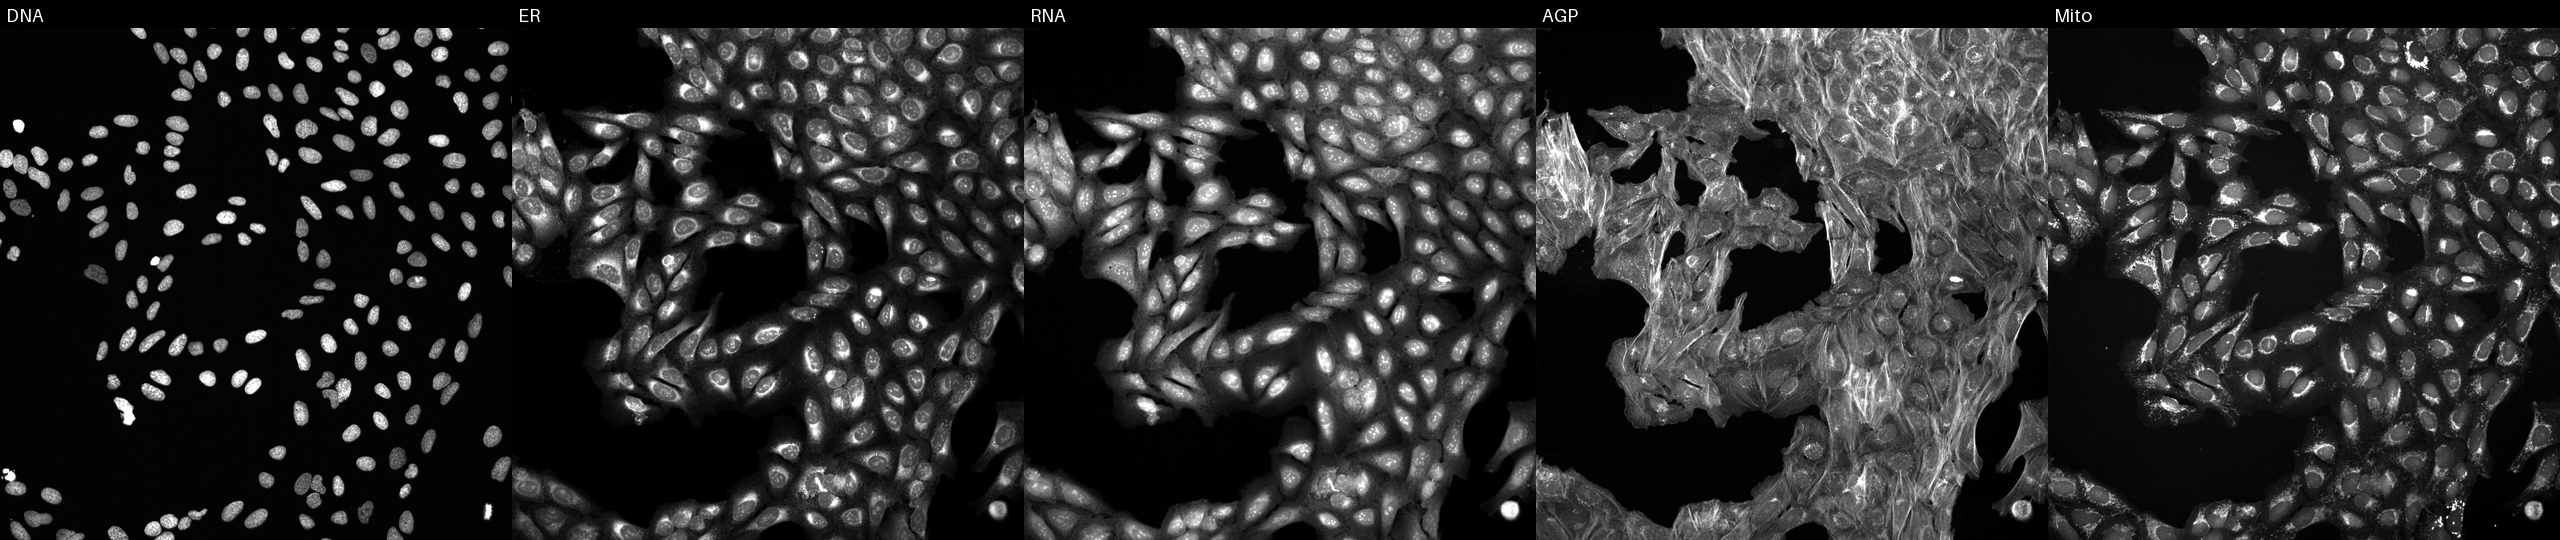
Five-channel Cell Painting image of U2OS cells perturbed with a small-molecule compound (InChIKey QVZCXCJXTMIDME-UHFFFAOYSA-N). Panels show, left to right, DNA (nuclei); ER (endoplasmic reticulum); RNA (nucleoli and cytoplasmic RNA); AGP (actin cytoskeleton, Golgi, and plasma membrane); Mito (mitochondria). Source 6, plate 110000294901, well L14.